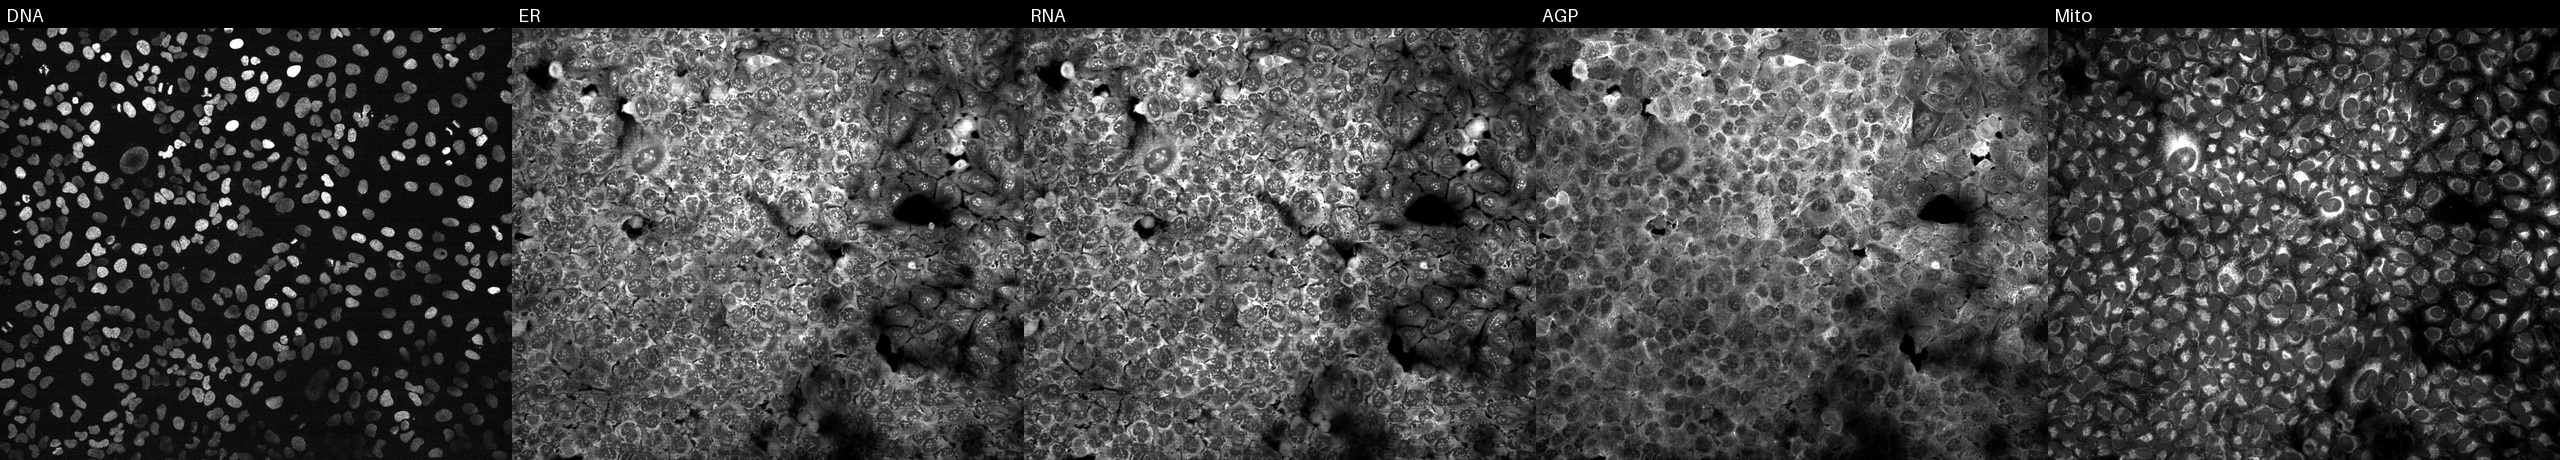
This image strip shows the five Cell Painting channels for a single field of U2OS cells CRISPR-edited to disrupt ABCA8. From left to right: DNA, ER, RNA, AGP, and Mito. Source 13, plate CP-CC9-R3-01, well A17.